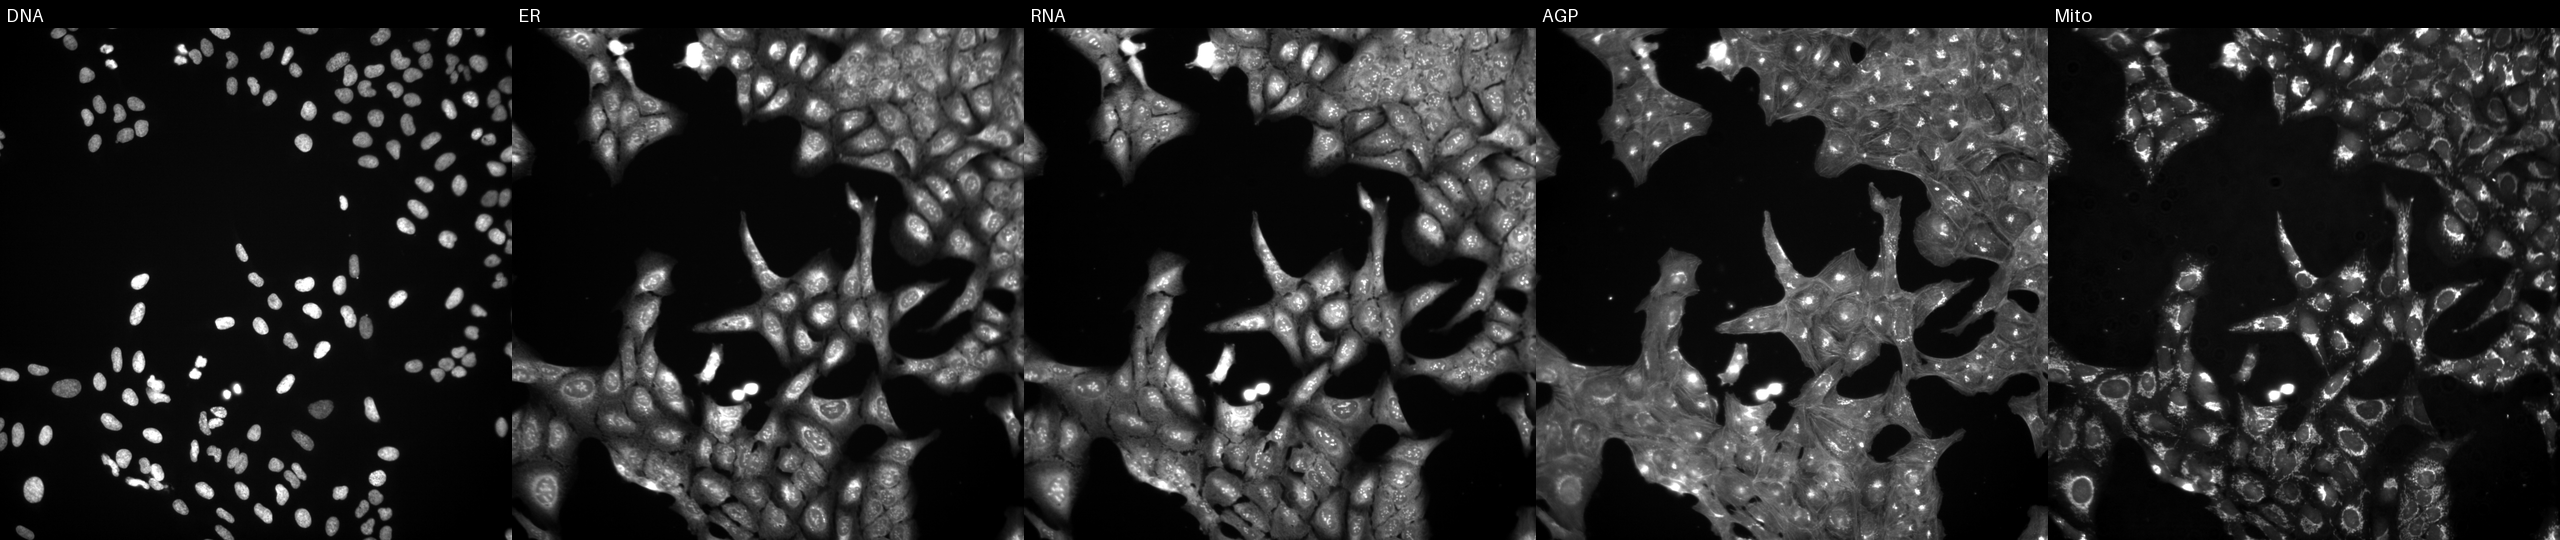
From left to right: DNA (nuclei); ER (endoplasmic reticulum); RNA (nucleoli and cytoplasmic RNA); AGP (actin cytoskeleton, Golgi, and plasma membrane); Mito (mitochondria). U2OS osteosarcoma cells perturbed with a small-molecule compound (InChIKey OUZWUKMCLIBBOG-UHFFFAOYSA-N) [SMILES: CCOc1ccc2nc(S(N)(=O)=O)sc2c1] (JUMP id JCP2022_066287). Cell Painting assay, JUMP-CP dataset. Source 3, plate JCPQC052, well I24.